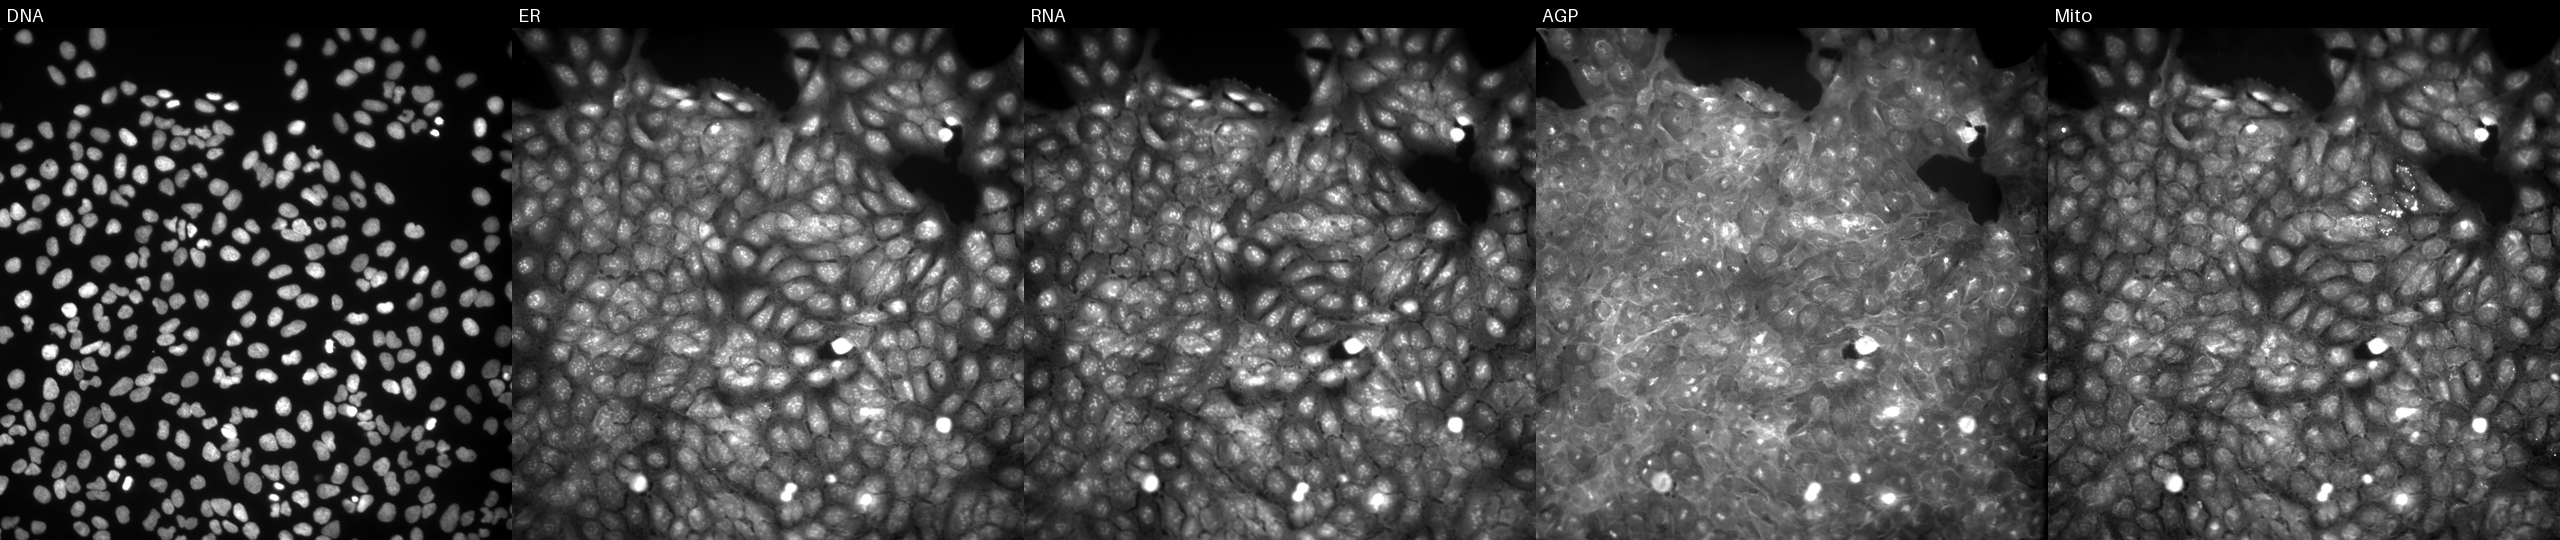
Five-channel Cell Painting image of U2OS cells treated with a small-molecule compound (InChIKey ZGLLCPWPHJGYBT-UHFFFAOYSA-N) (JUMP id JCP2022_113143). From left to right: Hoechst 33342, concanavalin A, SYTO 14, phalloidin and WGA, MitoTracker.